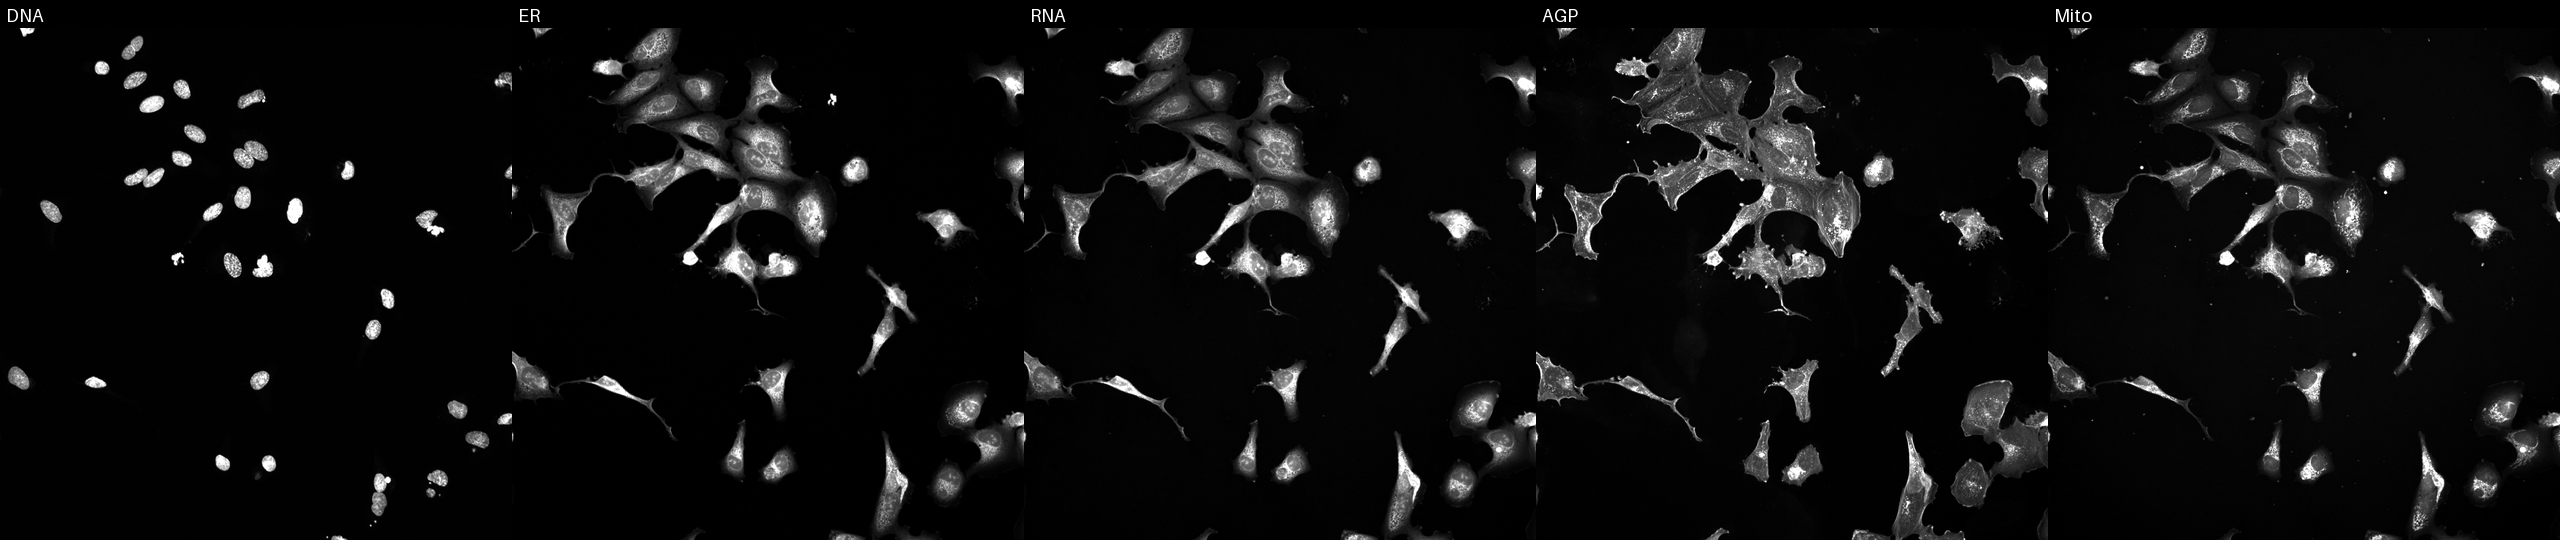
JUMP Cell Painting — TARGET2 plate. U2OS cells perturbed with a small-molecule compound. The five panels, left to right, show DNA, ER, RNA, AGP, and Mito. Source 5, plate ACPJUM032, well D07.